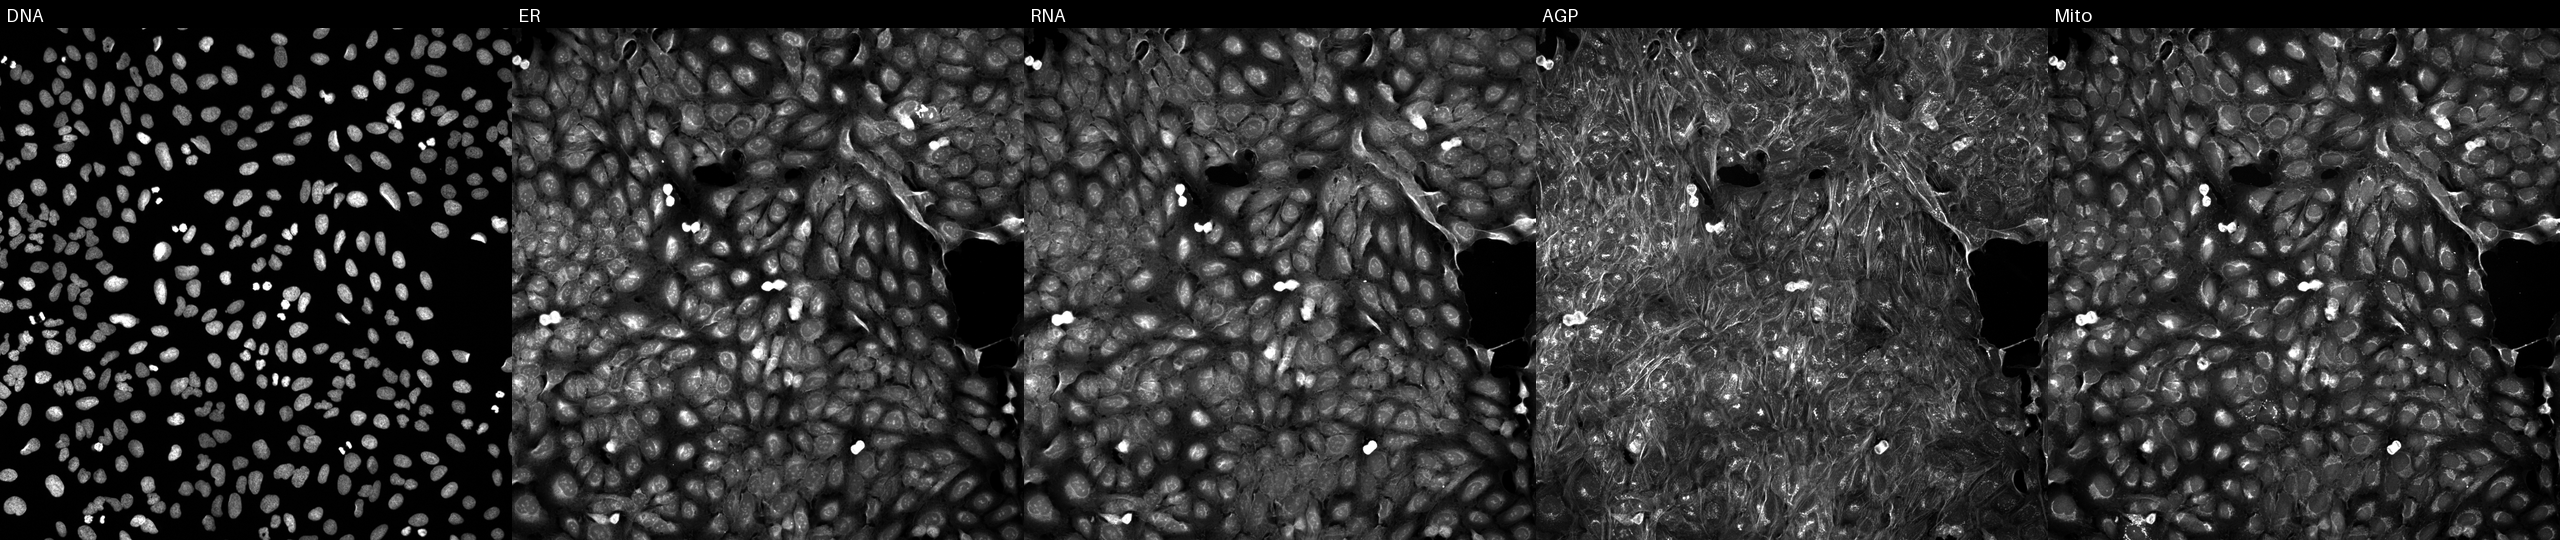
High-content fluorescence microscopy (Cell Painting). Cell line: U2OS. Perturbation: perturbed with a small-molecule compound (InChIKey MSFNFWHPHBQJQU-UHFFFAOYSA-N). Panels show, left to right, DNA, ER, RNA, AGP, and Mito.